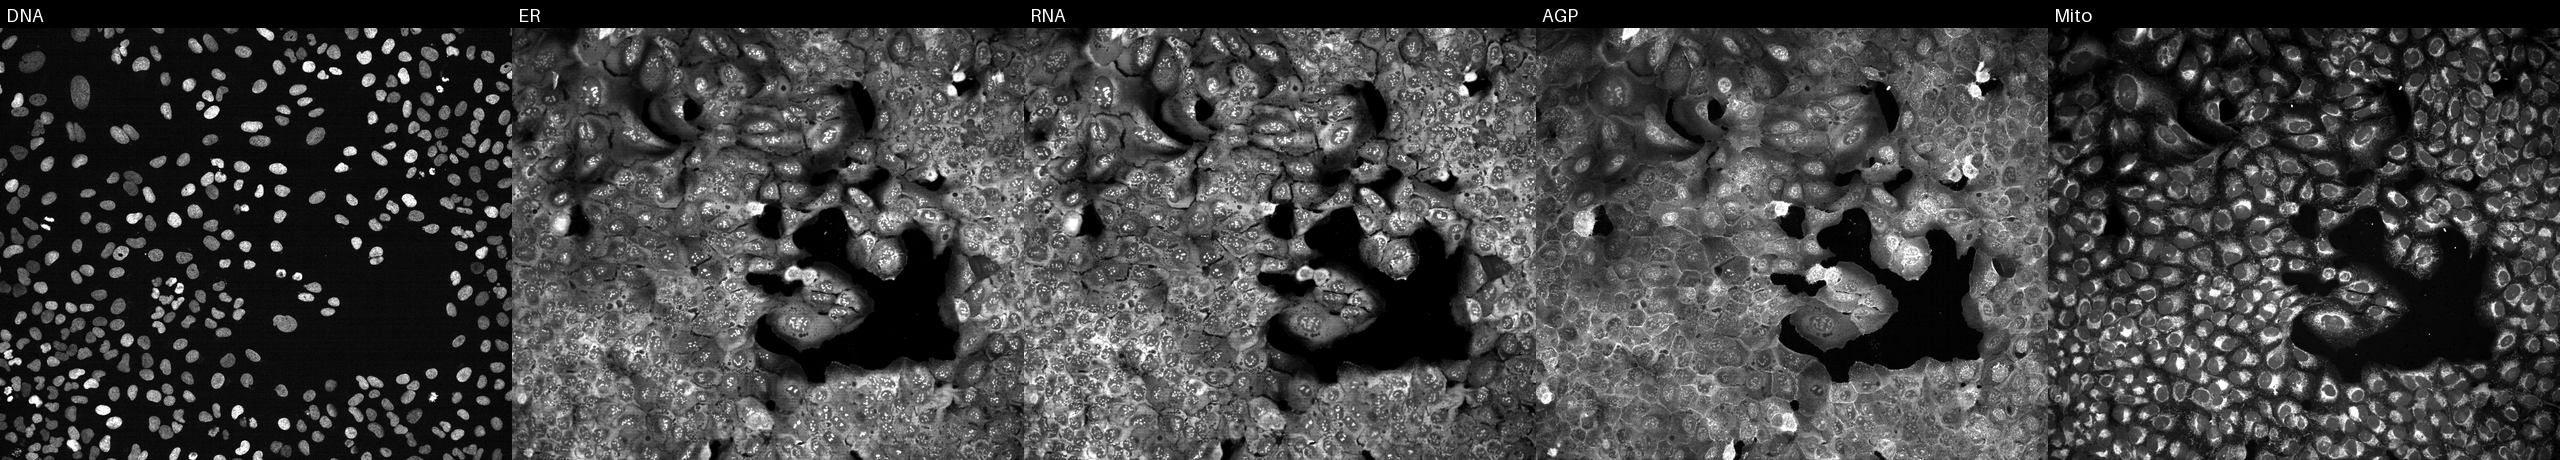
U2OS cells, Cell Painting assay, following CRISPR knockout of ATP10B (JUMP id JCP2022_800689). Panels show, left to right, DNA, ER, RNA, AGP, and Mito. Each panel is percentile-stretched 16-bit fluorescence. Source 13, plate CP-CC9-R4-04, well A21.